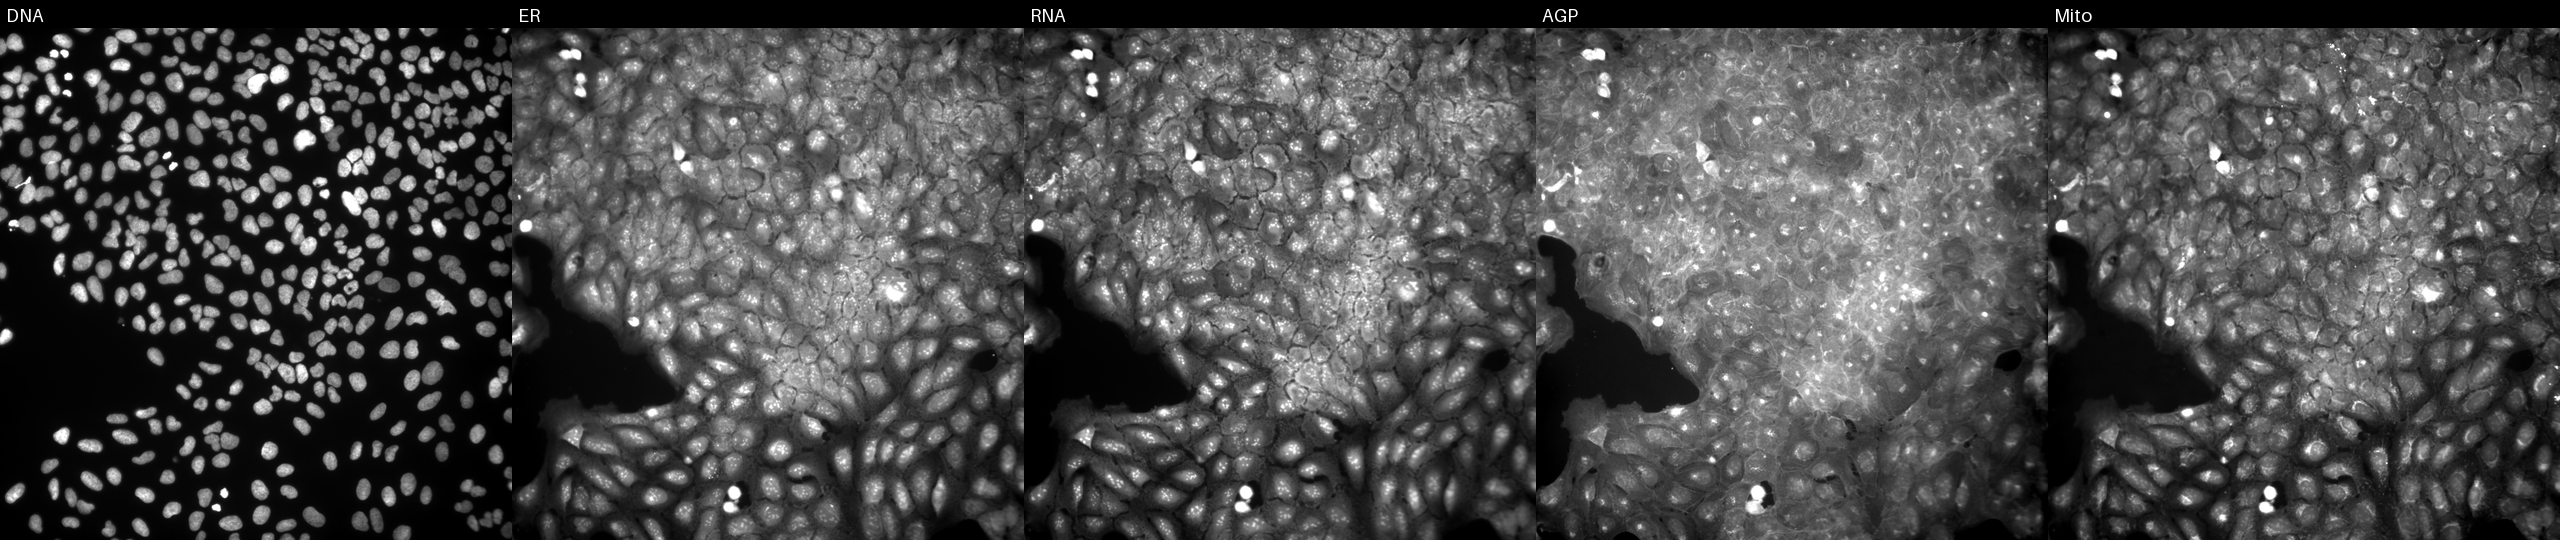
The five panels, left to right, show DNA, ER, RNA, AGP, and Mito. U2OS osteosarcoma cells treated with a small-molecule compound (InChIKey LHWRJMCFAVKUSE-UHFFFAOYSA-N) [SMILES: CC(NC(=O)Cn1cnc([N+](=O)[O-])n1)c1ccccc1]. Cell Painting assay, JUMP-CP dataset. Source 9, plate GR00003382, well N42.